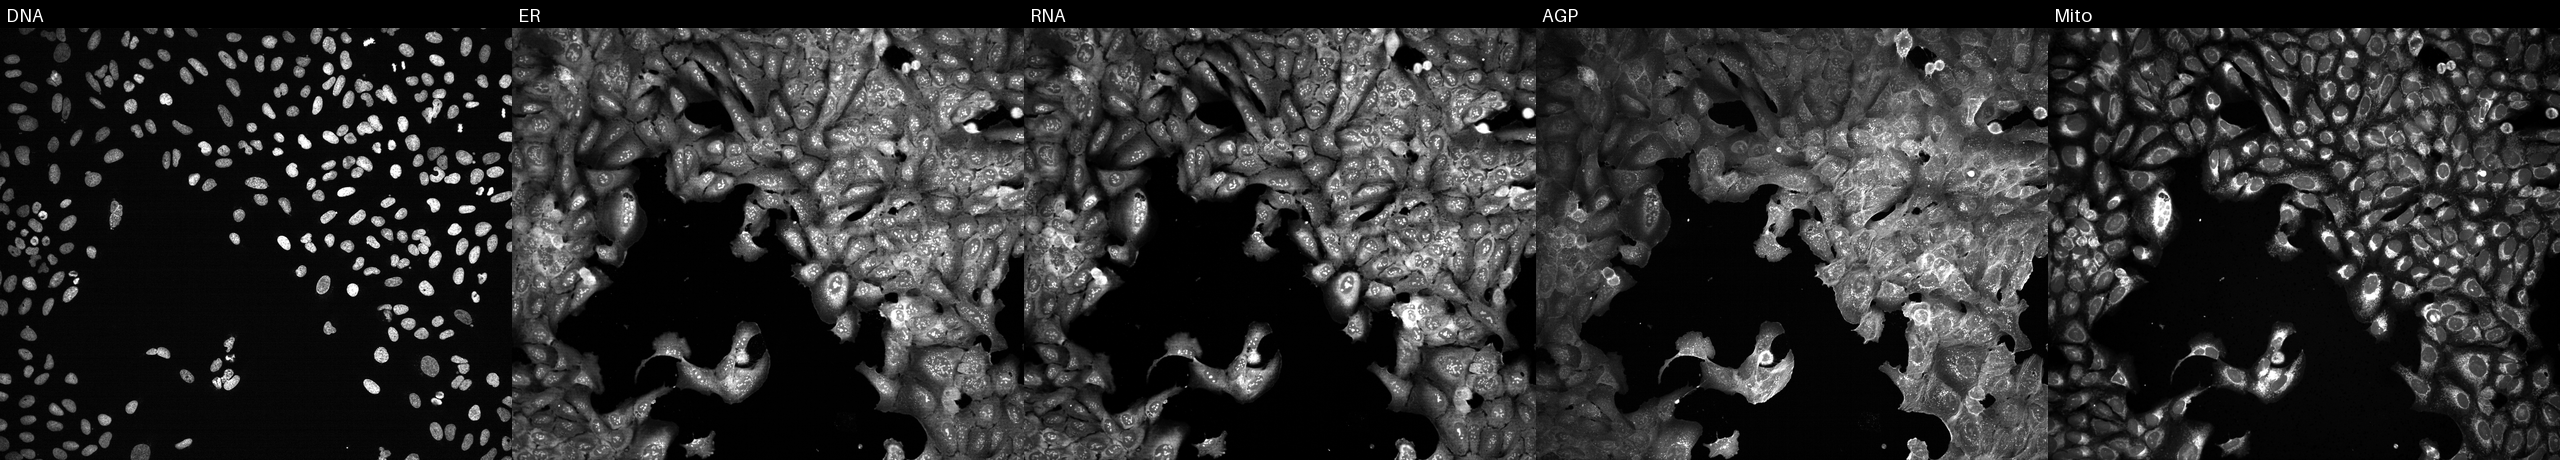
This image strip shows the five Cell Painting channels for a single field of U2OS cells with MASP2 knocked out by CRISPR. Panels show, left to right, DNA (nuclei); ER (endoplasmic reticulum); RNA (nucleoli and cytoplasmic RNA); AGP (actin cytoskeleton, Golgi, and plasma membrane); Mito (mitochondria). Source 13, plate CP-CC9-R6-19, well J19.